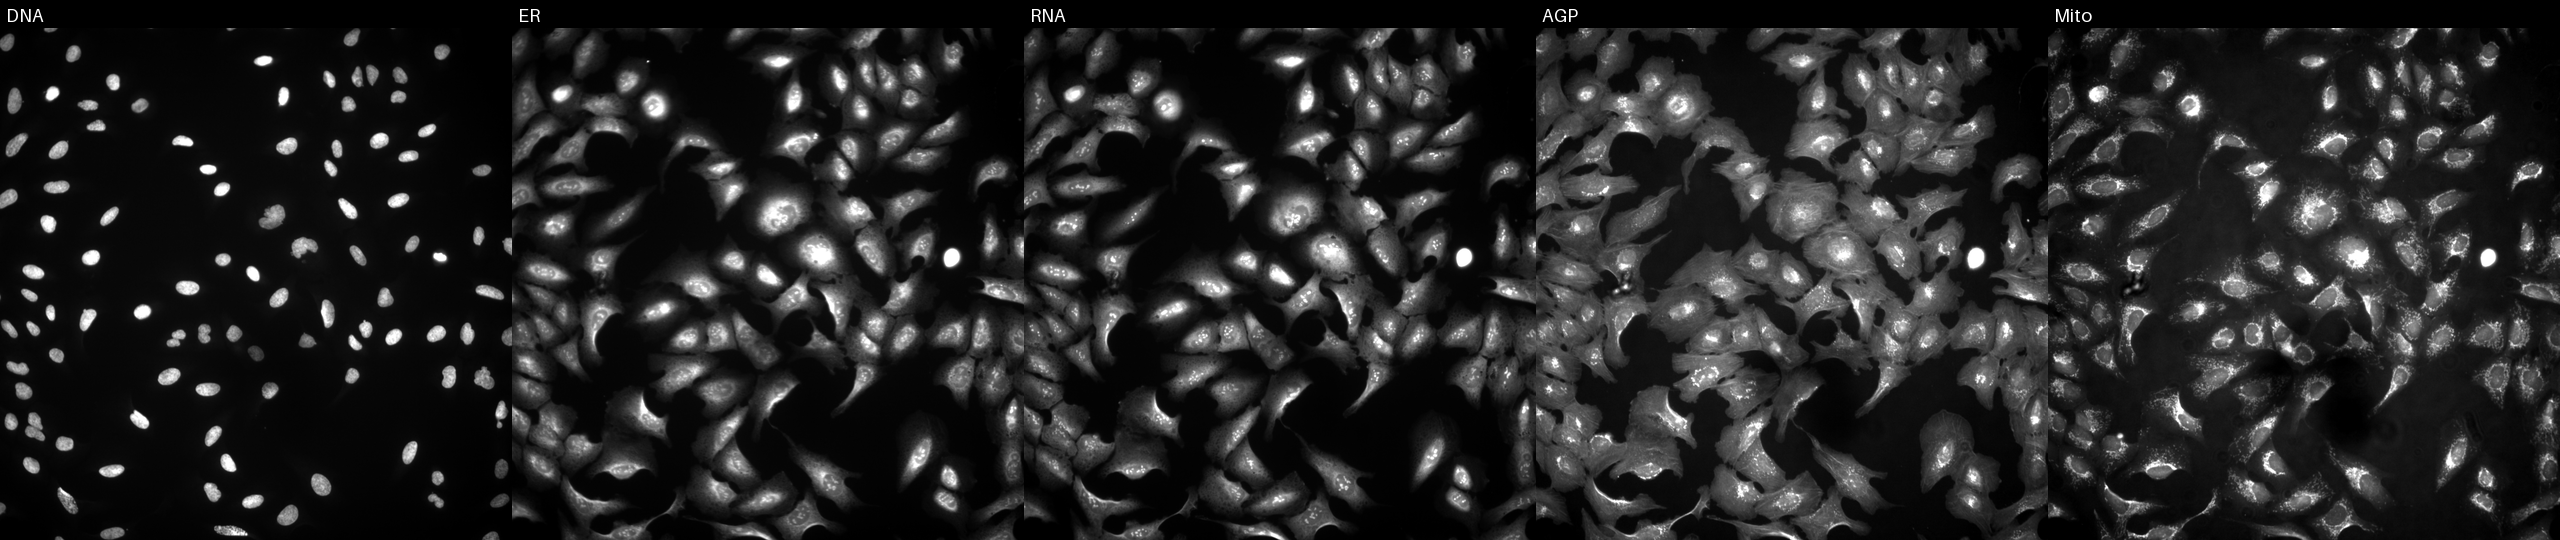
U2OS cells, Cell Painting assay, transduced with an ORF construct for BTNL2. From left to right: DNA (nuclei); ER (endoplasmic reticulum); RNA (nucleoli and cytoplasmic RNA); AGP (actin cytoskeleton, Golgi, and plasma membrane); Mito (mitochondria). Each panel is percentile-stretched 16-bit fluorescence.